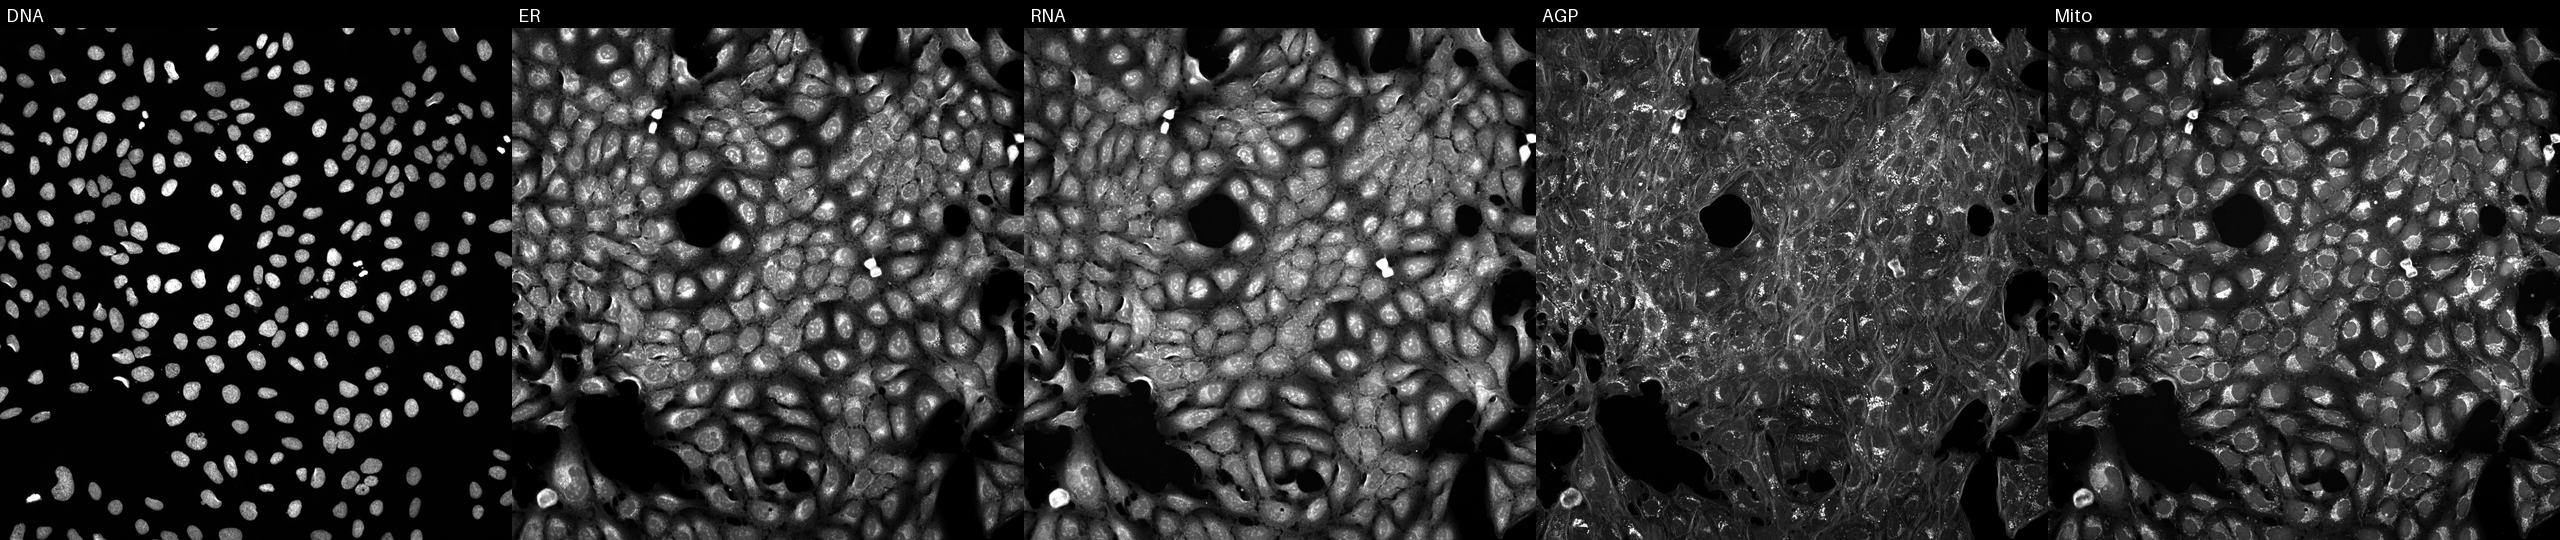
High-content fluorescence microscopy (Cell Painting). Cell line: U2OS. Perturbation: exposed to a small-molecule compound (InChIKey ZYVXTMKTGDARKR-UHFFFAOYSA-N) [SMILES: COc1cc(N2CCN(C)CC2)ccc1N=c1nc(-c2cn(C)c3cnccc23)cc[nH]1]. From left to right: DNA, ER, RNA, AGP, and Mito.